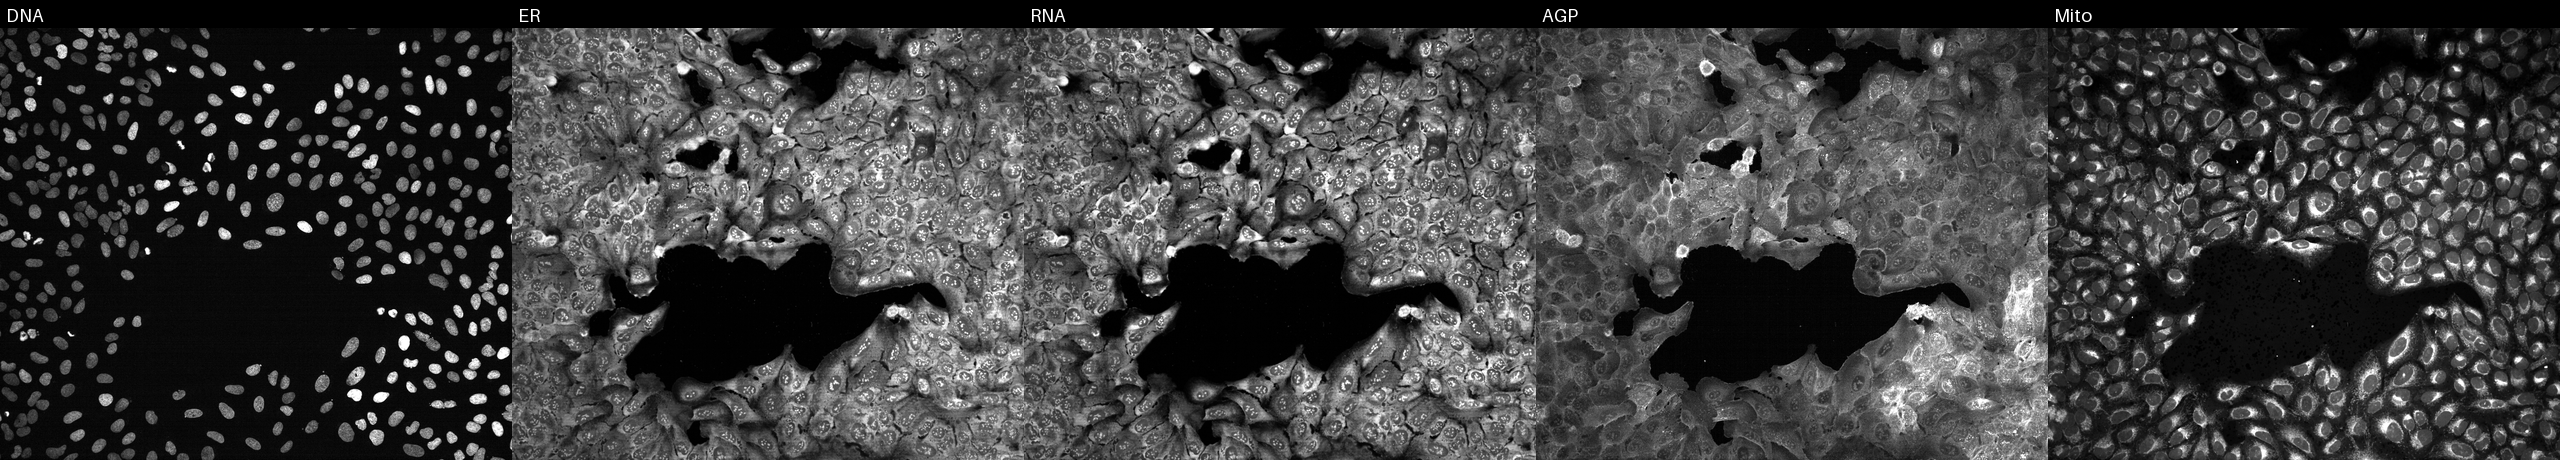
JUMP Cell Painting — CRISPR plate. U2OS cells with PLA2G4F knocked out by CRISPR (JUMP id JCP2022_805229). Channels (left→right): DNA (nuclei); ER (endoplasmic reticulum); RNA (nucleoli and cytoplasmic RNA); AGP (actin cytoskeleton, Golgi, and plasma membrane); Mito (mitochondria). Source 13, plate CP-CC9-R2-02, well C03.